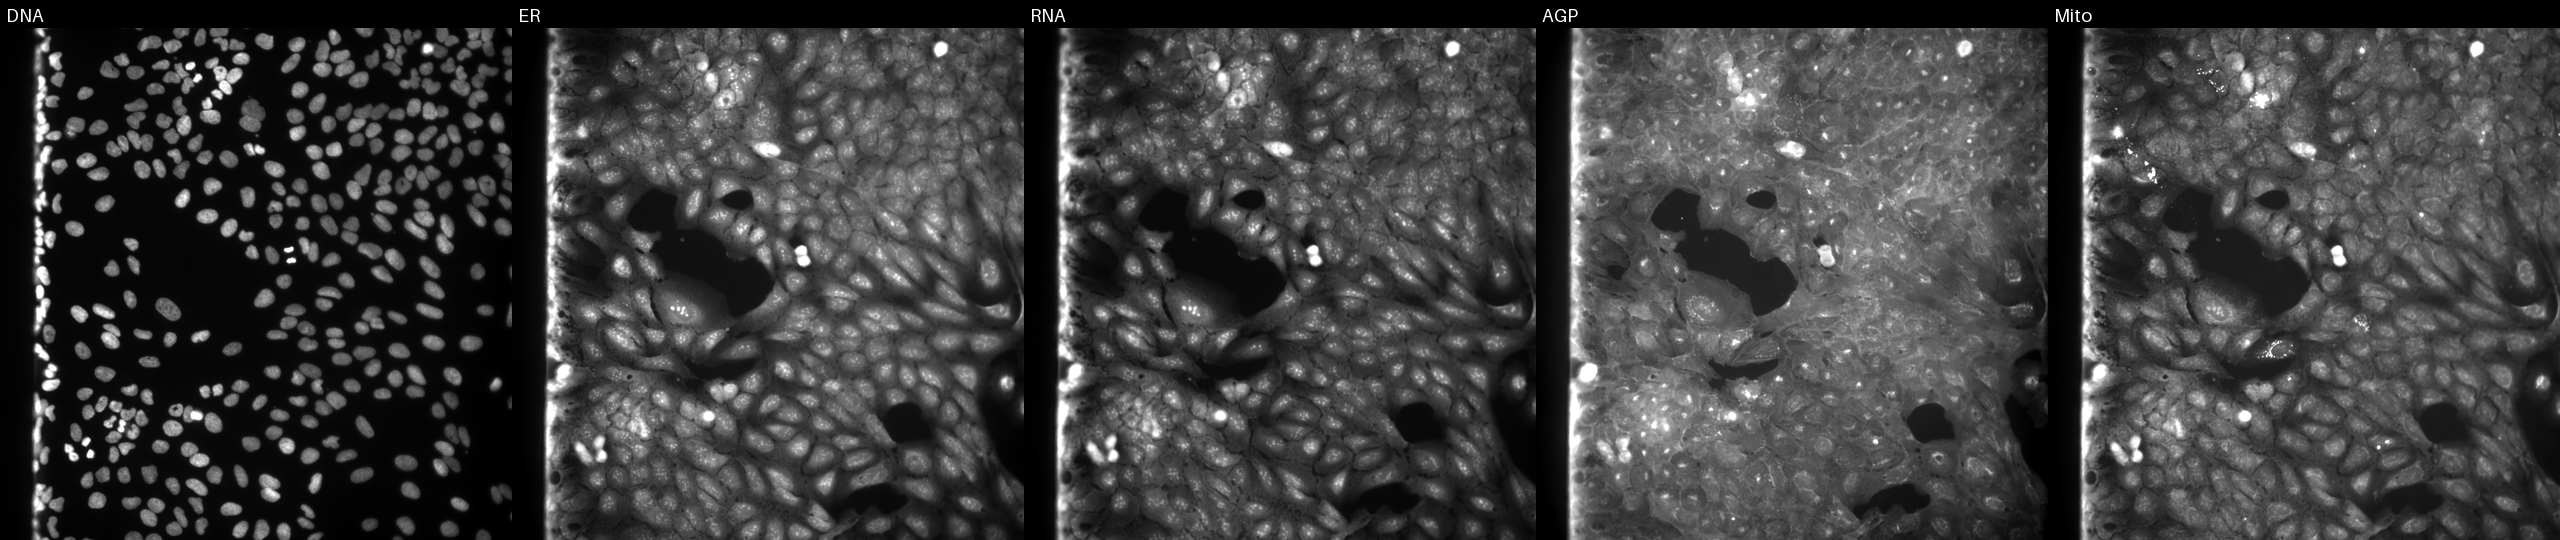
JUMP Cell Painting — COMPOUND plate. U2OS cells exposed to a small-molecule compound (InChIKey WZTTWNGEAPTPCC-UHFFFAOYSA-N). Channels (left→right): Hoechst 33342, concanavalin A, SYTO 14, phalloidin and WGA, MitoTracker.